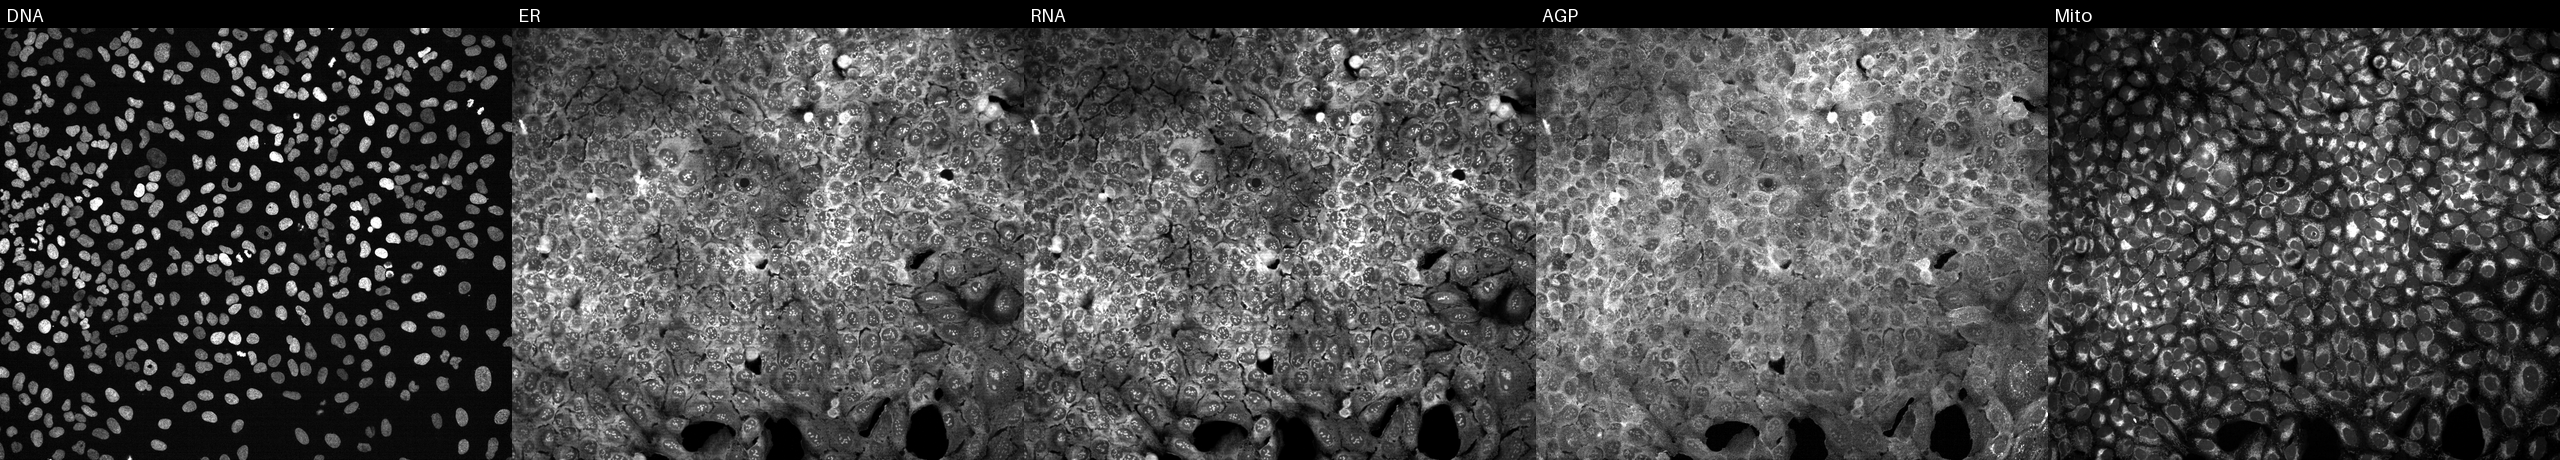
High-content fluorescence microscopy (Cell Painting). Cell line: U2OS. Perturbation: with ST8SIA6 knocked out by CRISPR (JUMP id JCP2022_806816). From left to right: Hoechst 33342, concanavalin A, SYTO 14, phalloidin and WGA, MitoTracker. Source 13, plate CP-CC9-R3-02, well O11.